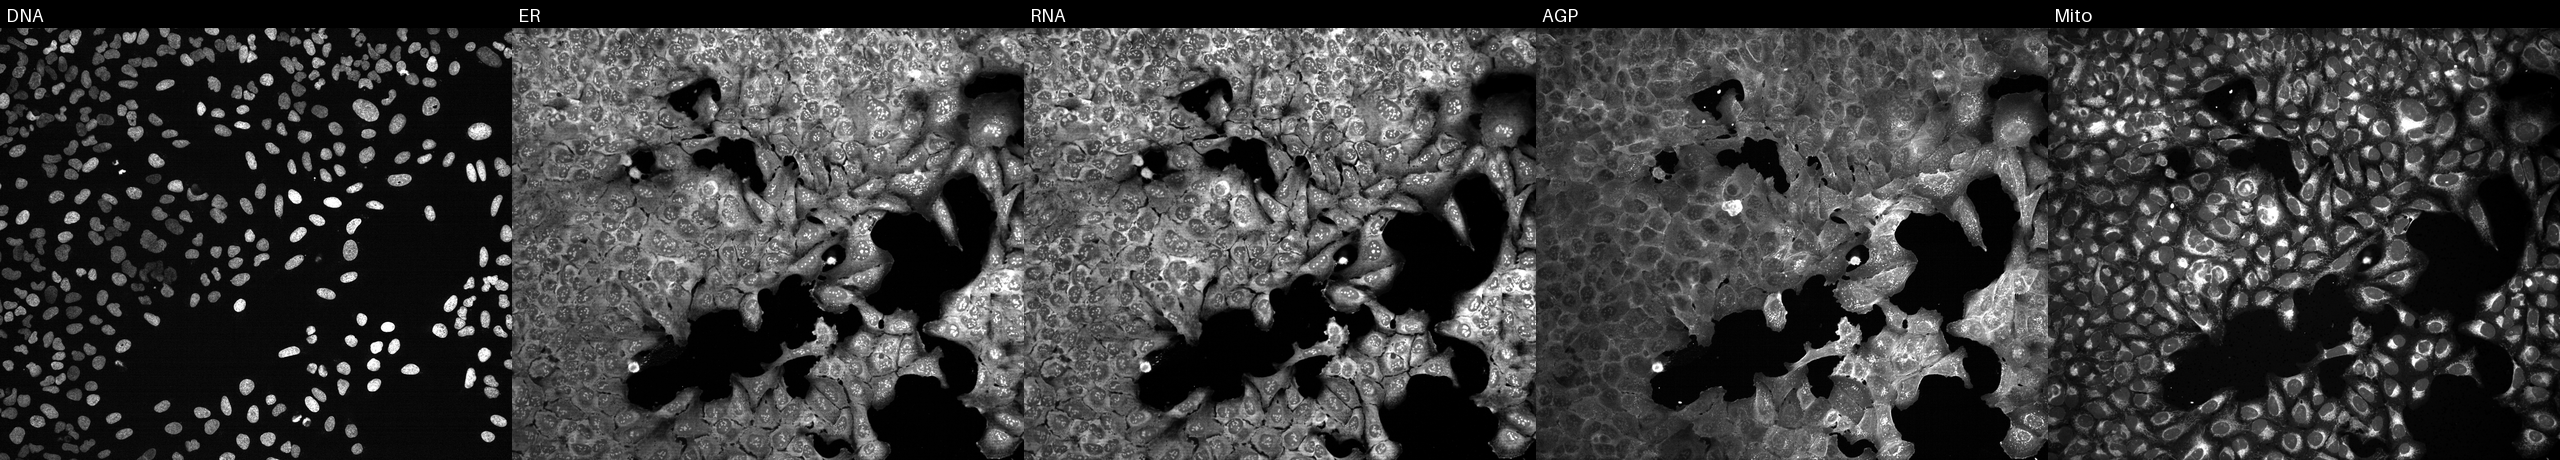
Five-channel Cell Painting image of U2OS cells following CRISPR knockout of ADAMTS1. The five panels, left to right, show DNA (nuclei); ER (endoplasmic reticulum); RNA (nucleoli and cytoplasmic RNA); AGP (actin cytoskeleton, Golgi, and plasma membrane); Mito (mitochondria). Source 13, plate CP-CC9-R6-19, well E04.